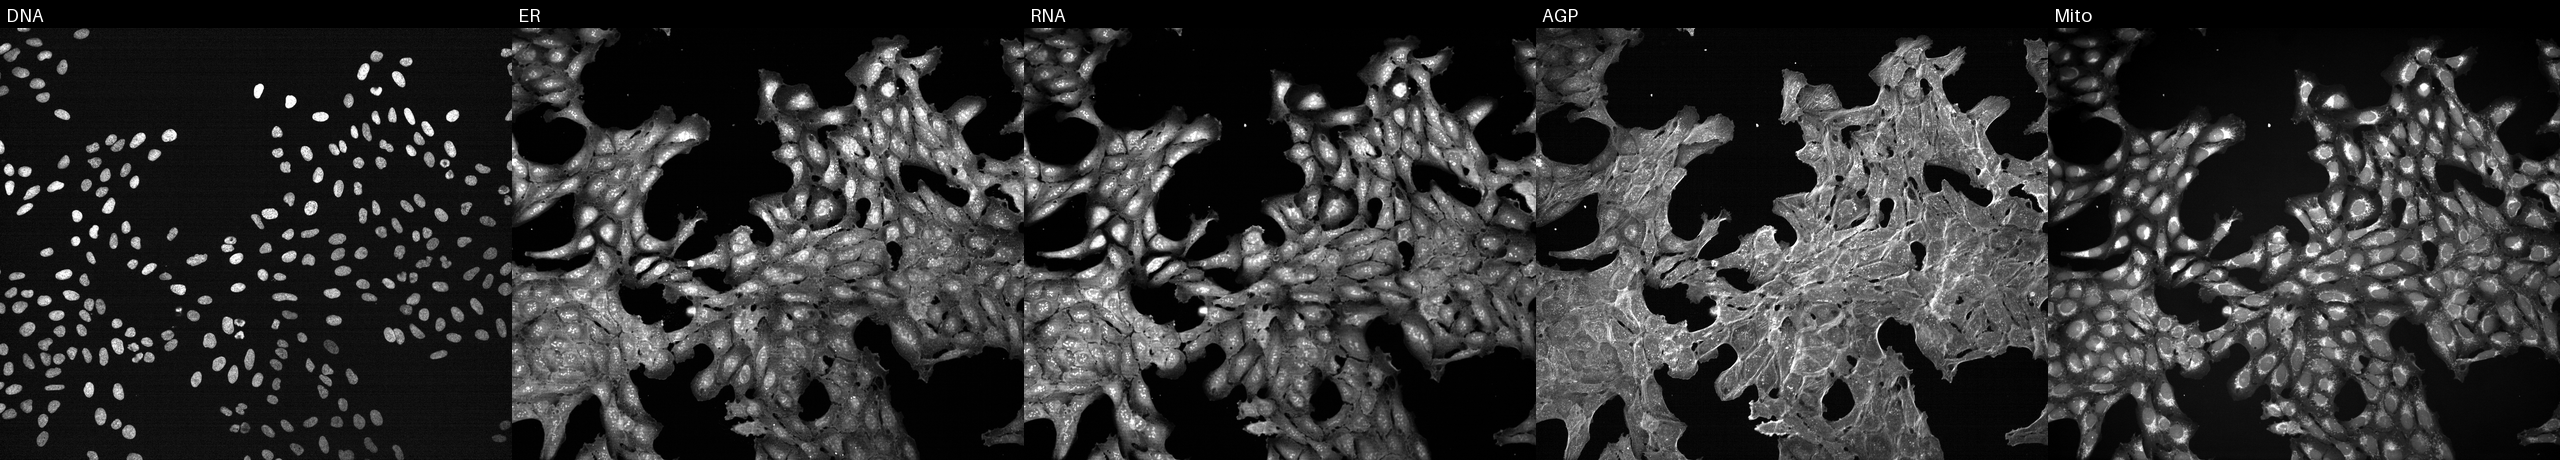
Five-channel Cell Painting image of U2OS cells perturbed with a small-molecule compound (InChIKey NLSSUSRERAMBTA-UHFFFAOYSA-N). From left to right: Hoechst 33342, concanavalin A, SYTO 14, phalloidin and WGA, MitoTracker. Source 7, plate CP3-SC1-25, well O19.